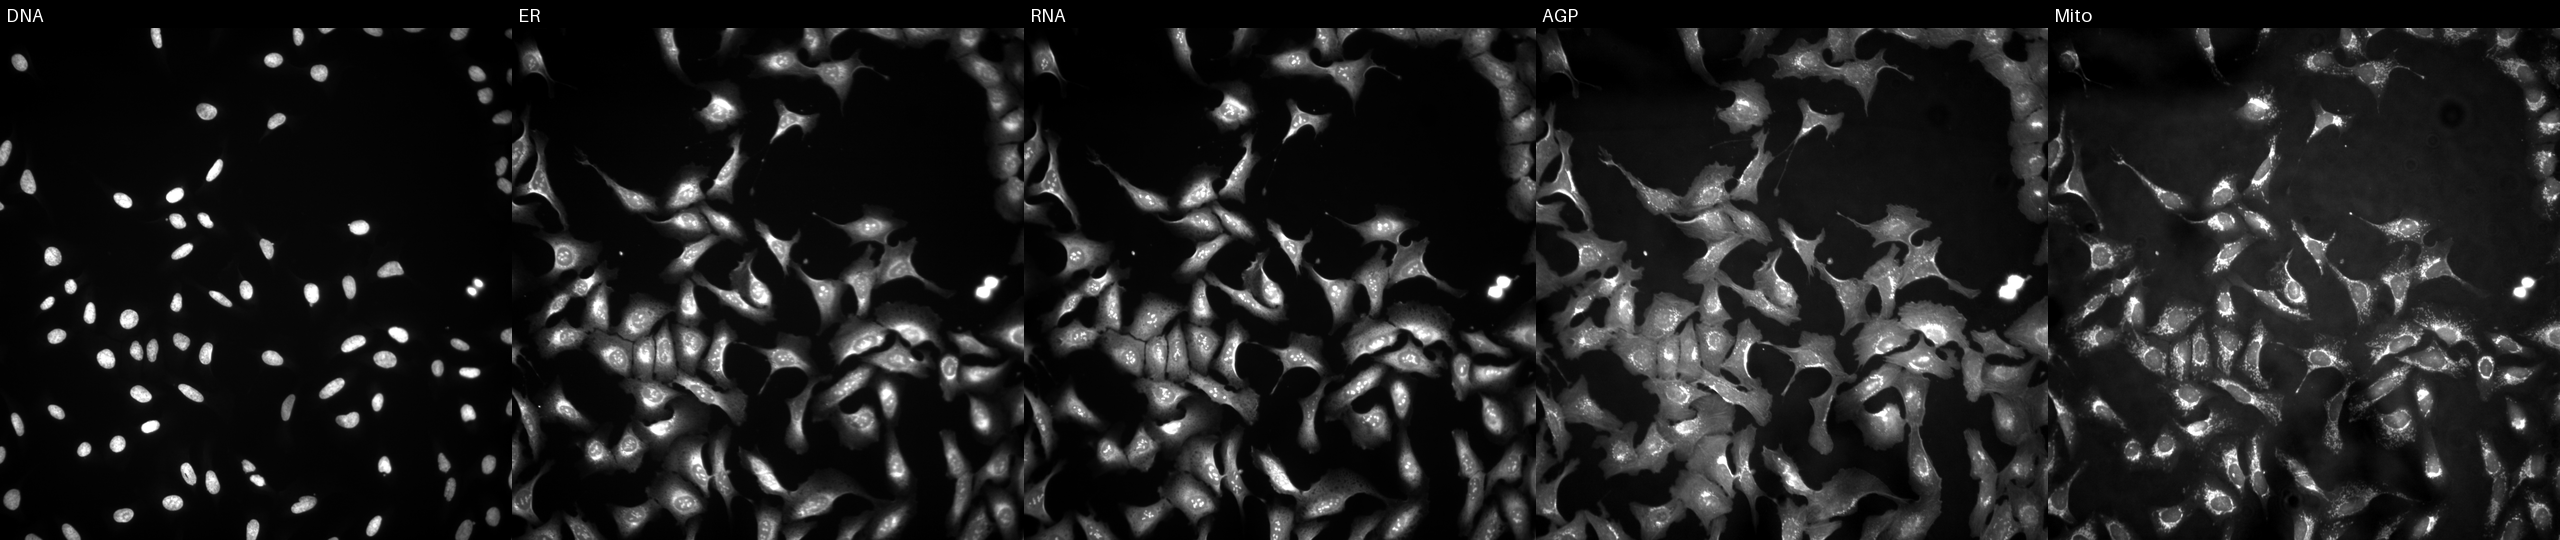
High-content fluorescence microscopy (Cell Painting). Cell line: U2OS. Perturbation: transduced with an ORF construct for TTC30B (JUMP id JCP2022_909017). Channels (left→right): Hoechst 33342, concanavalin A, SYTO 14, phalloidin and WGA, MitoTracker. Source 4, plate BR00121543, well J21.